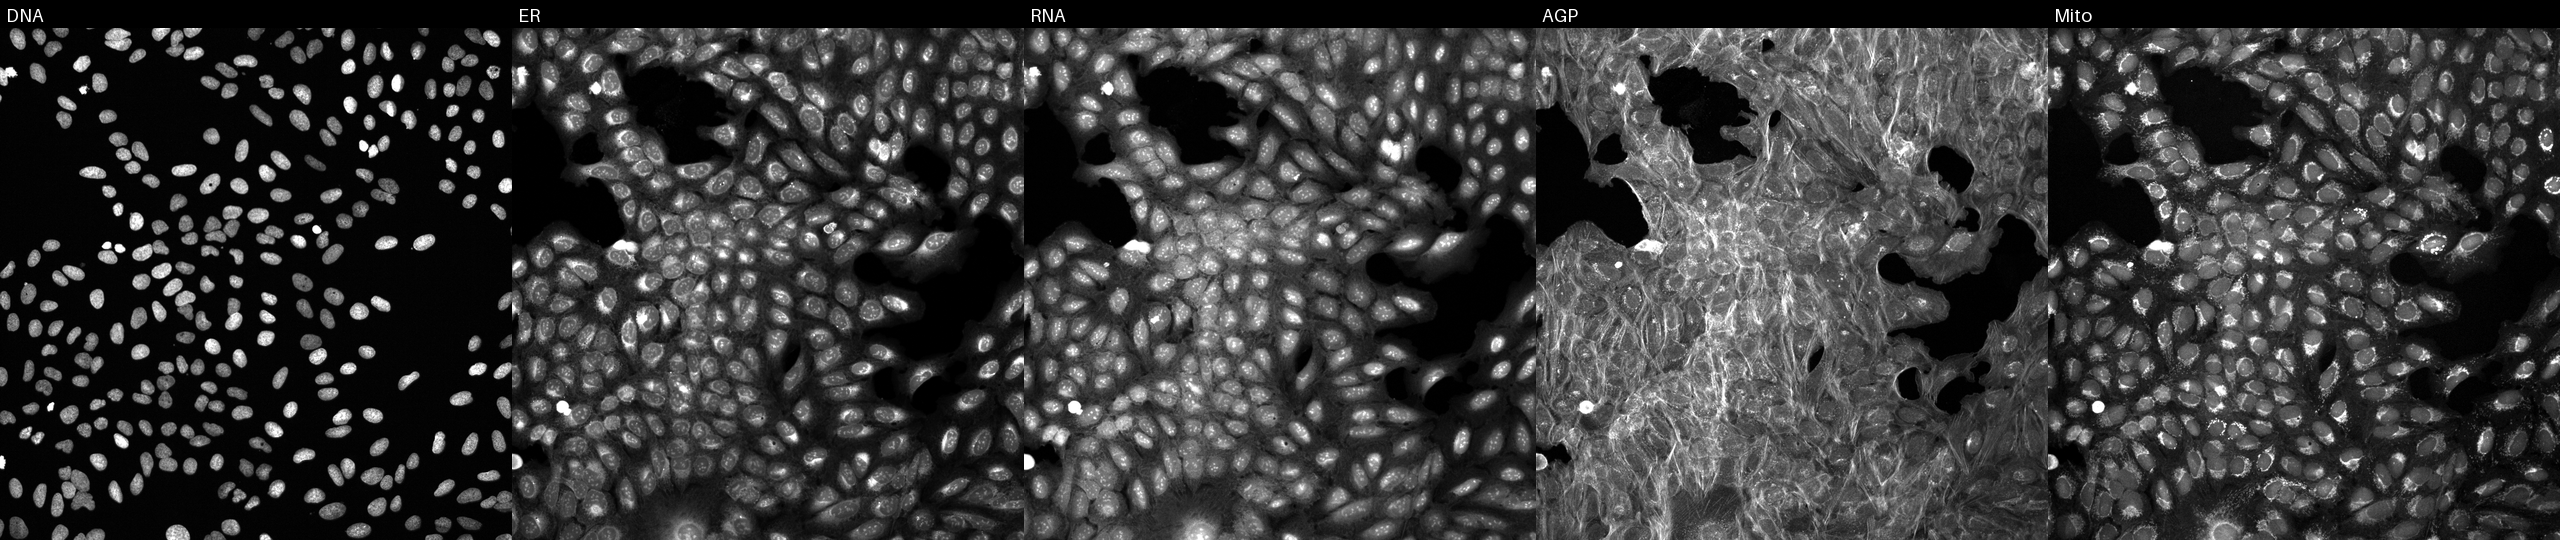
High-content fluorescence microscopy (Cell Painting). Cell line: U2OS. Perturbation: perturbed with a small-molecule compound (InChIKey JZFPYUNJRRFVQU-UHFFFAOYSA-N) [SMILES: O=C(O)c1ccc[nH]c1=Nc1cccc(C(F)(F)F)c1] (JUMP id JCP2022_043099). Panels show, left to right, DNA, ER, RNA, AGP, and Mito. Source 6, plate 110000294901, well P22.